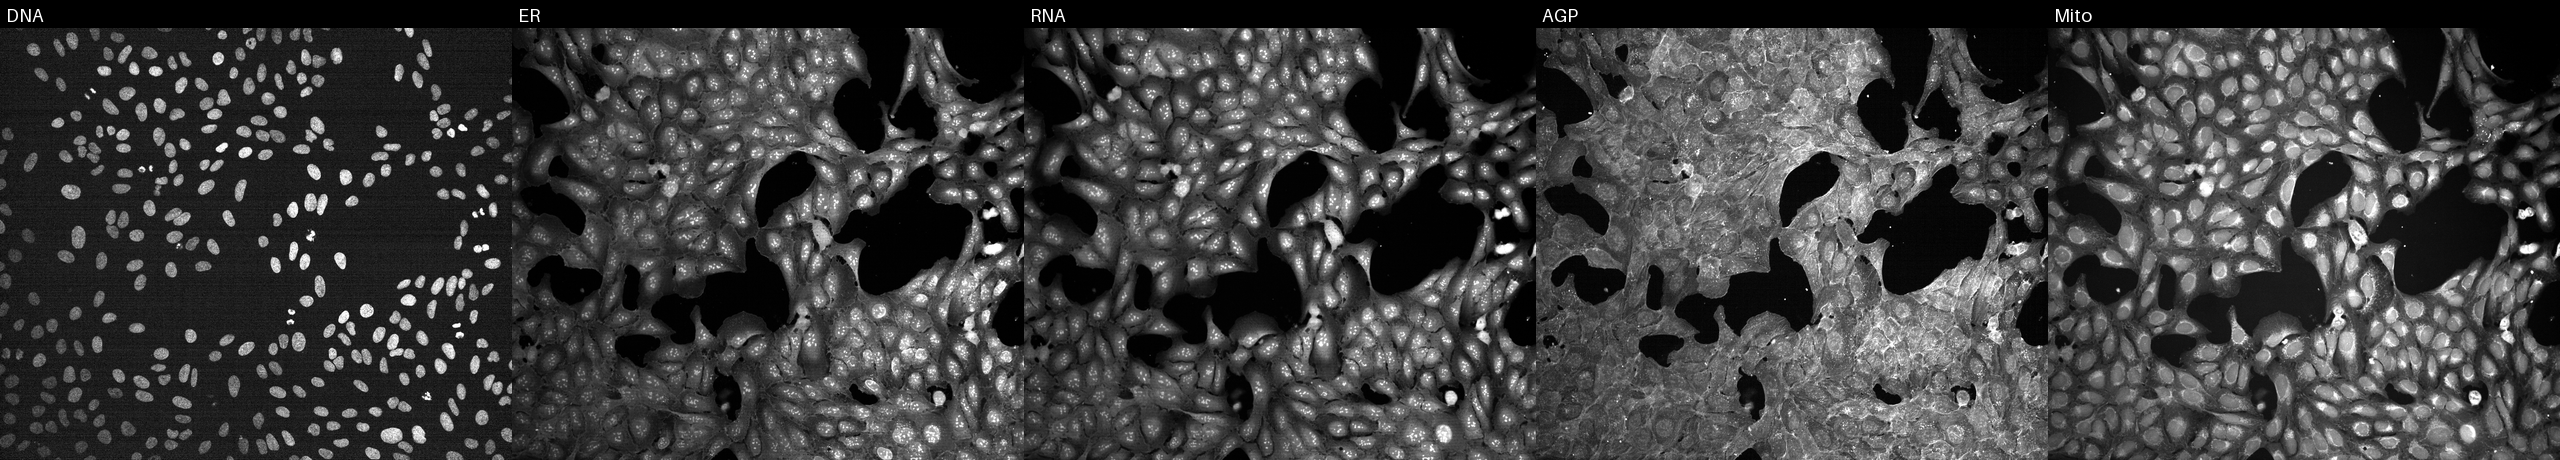
Five-channel Cell Painting image of U2OS cells exposed to a small-molecule compound [SMILES: O=C(O)c1ccccc1O] (JUMP id JCP2022_108326). From left to right: DNA, ER, RNA, AGP, and Mito. Source 7, plate CP1-SC1-25, well A04.